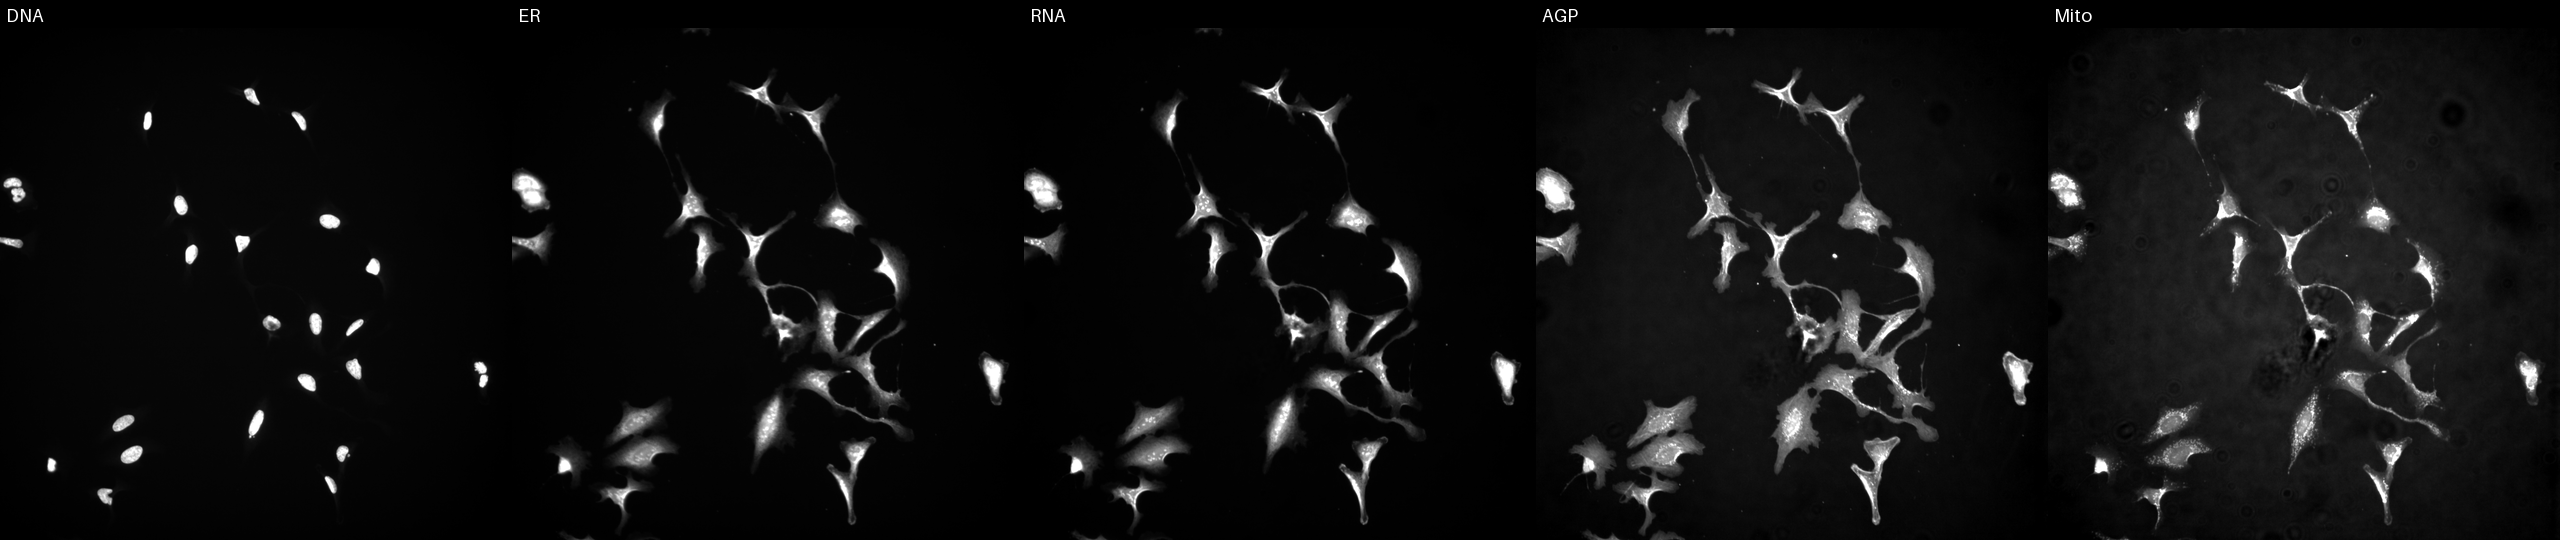
Channels (left→right): Hoechst 33342, concanavalin A, SYTO 14, phalloidin and WGA, MitoTracker. U2OS osteosarcoma cells transduced with an ORF construct for FN3K. Cell Painting assay, JUMP-CP dataset. Source 4, plate BR00123945, well H02.